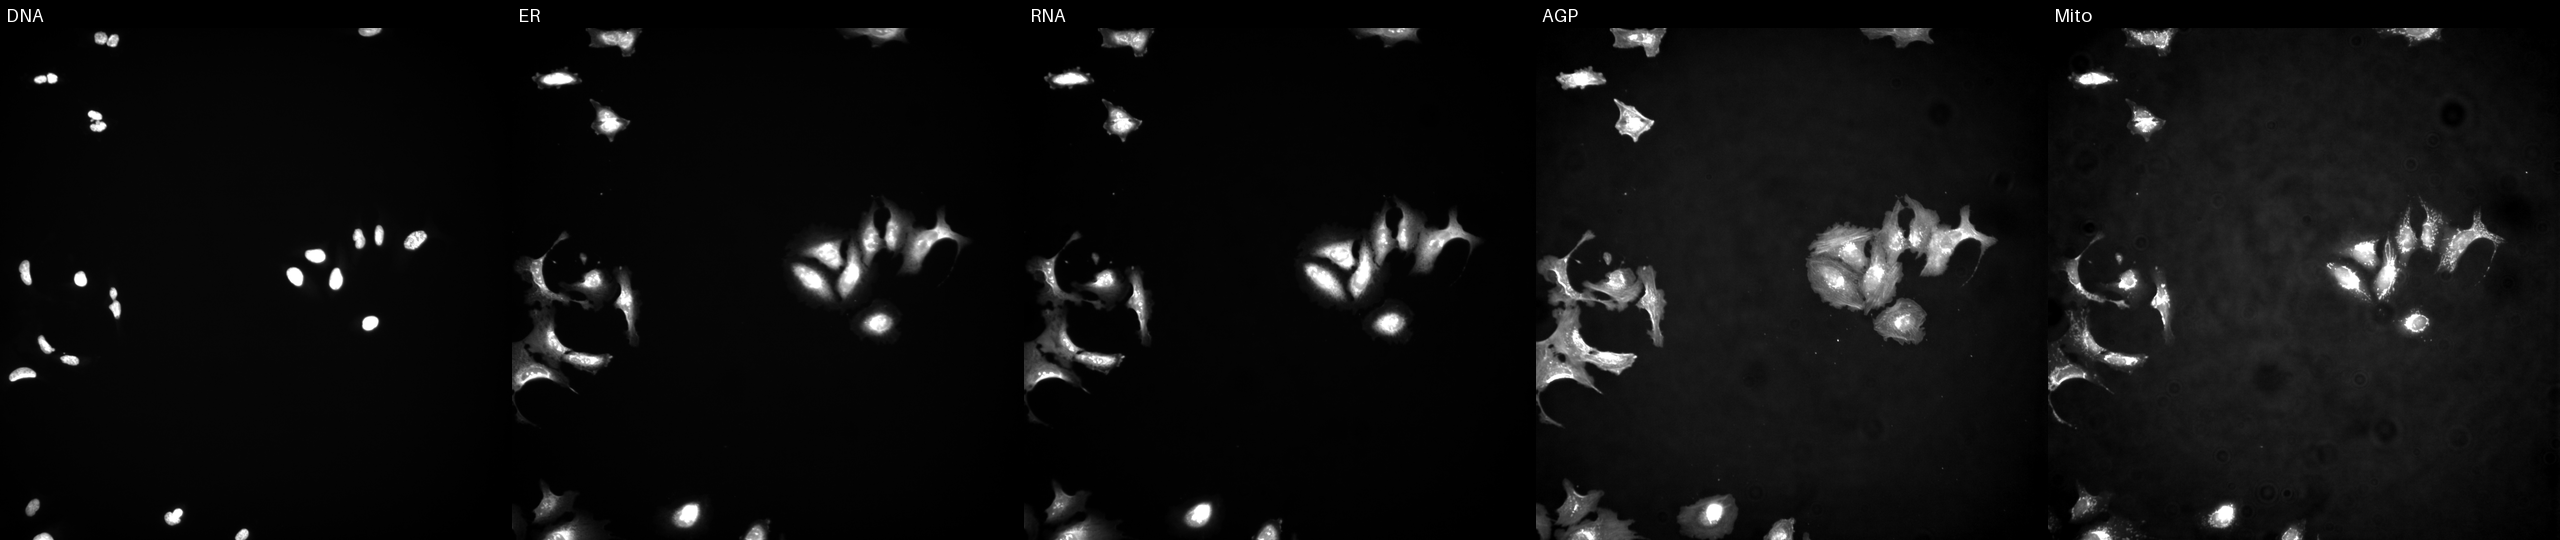
High-content fluorescence microscopy (Cell Painting). Cell line: U2OS. Perturbation: transduced with an ORF construct for PTK7 (JUMP id JCP2022_913845). From left to right: Hoechst 33342, concanavalin A, SYTO 14, phalloidin and WGA, MitoTracker.